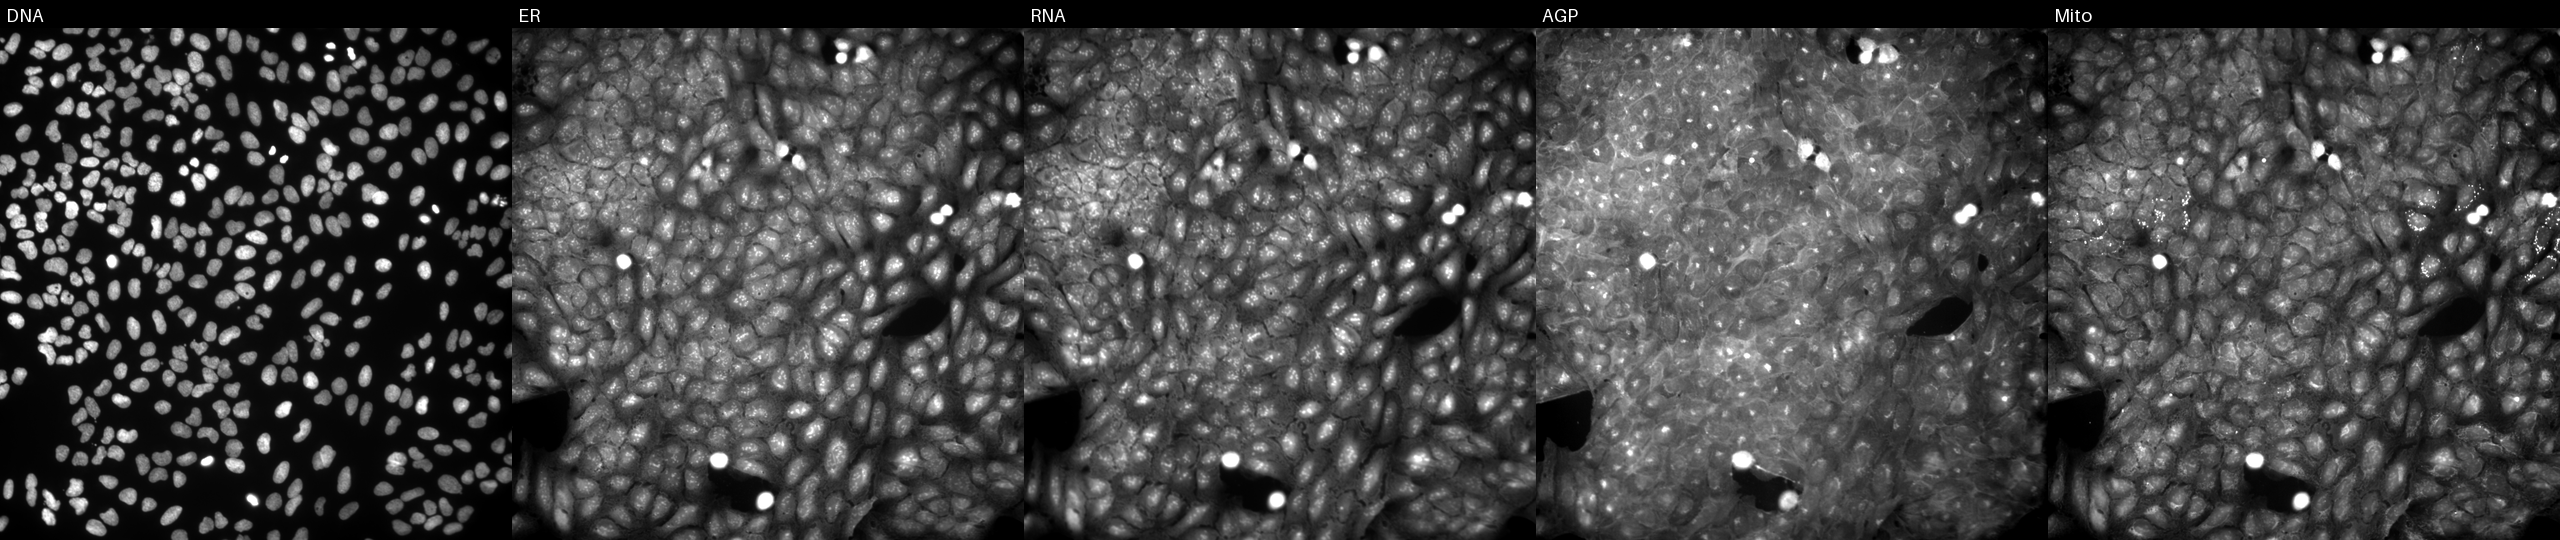
The five panels, left to right, show DNA (nuclei); ER (endoplasmic reticulum); RNA (nucleoli and cytoplasmic RNA); AGP (actin cytoskeleton, Golgi, and plasma membrane); Mito (mitochondria). U2OS osteosarcoma cells treated with a small-molecule compound (InChIKey IXRFXROGXPJAGZ-UHFFFAOYSA-N). Cell Painting assay, JUMP-CP dataset.